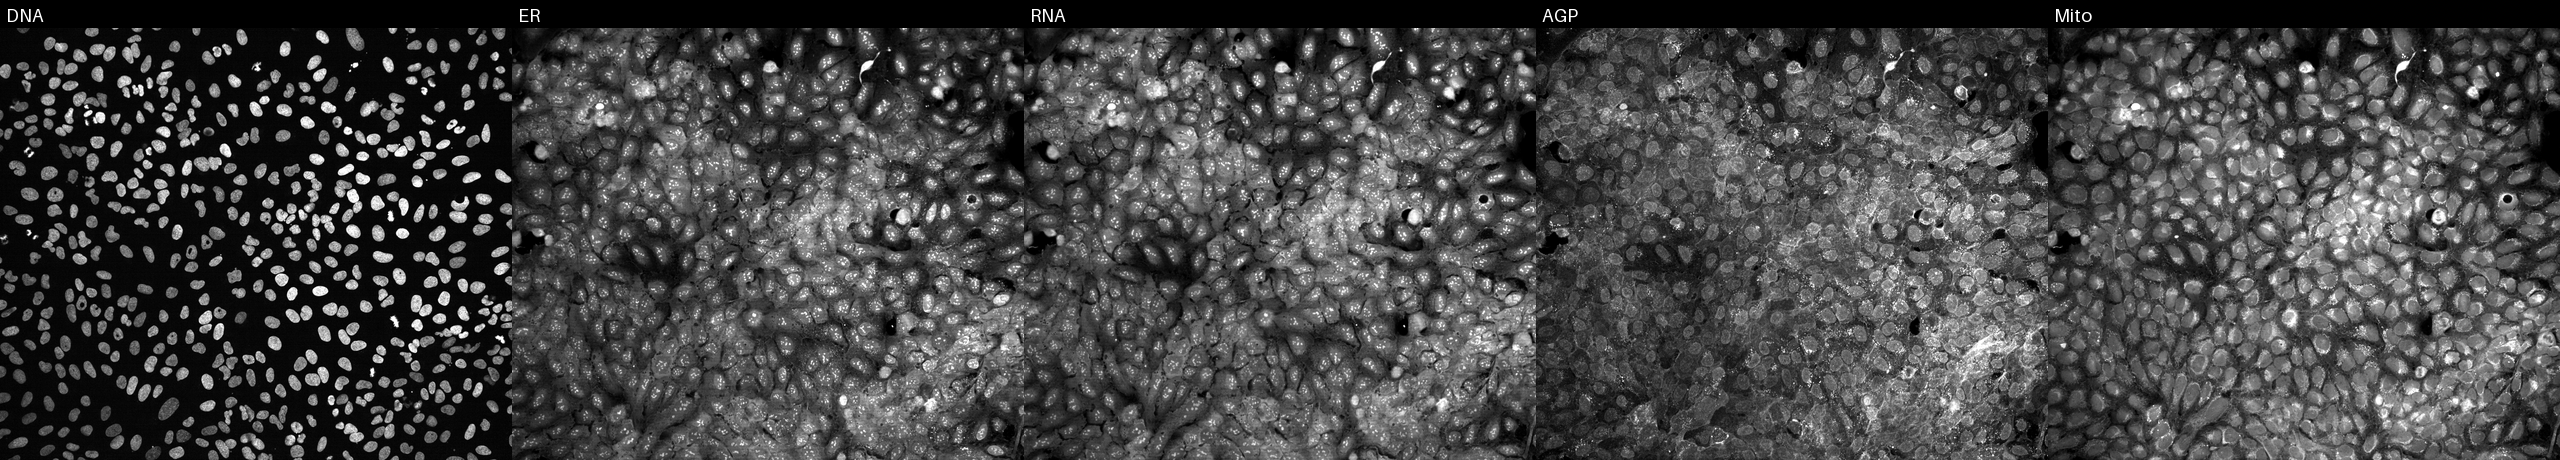
High-content fluorescence microscopy (Cell Painting). Cell line: U2OS. Perturbation: treated with aloxistatin (positive-control compound) (JUMP id JCP2022_085227). The five panels, left to right, show Hoechst 33342, concanavalin A, SYTO 14, phalloidin and WGA, MitoTracker. Source 13, plate CP-CC9-R1-02, well A01.